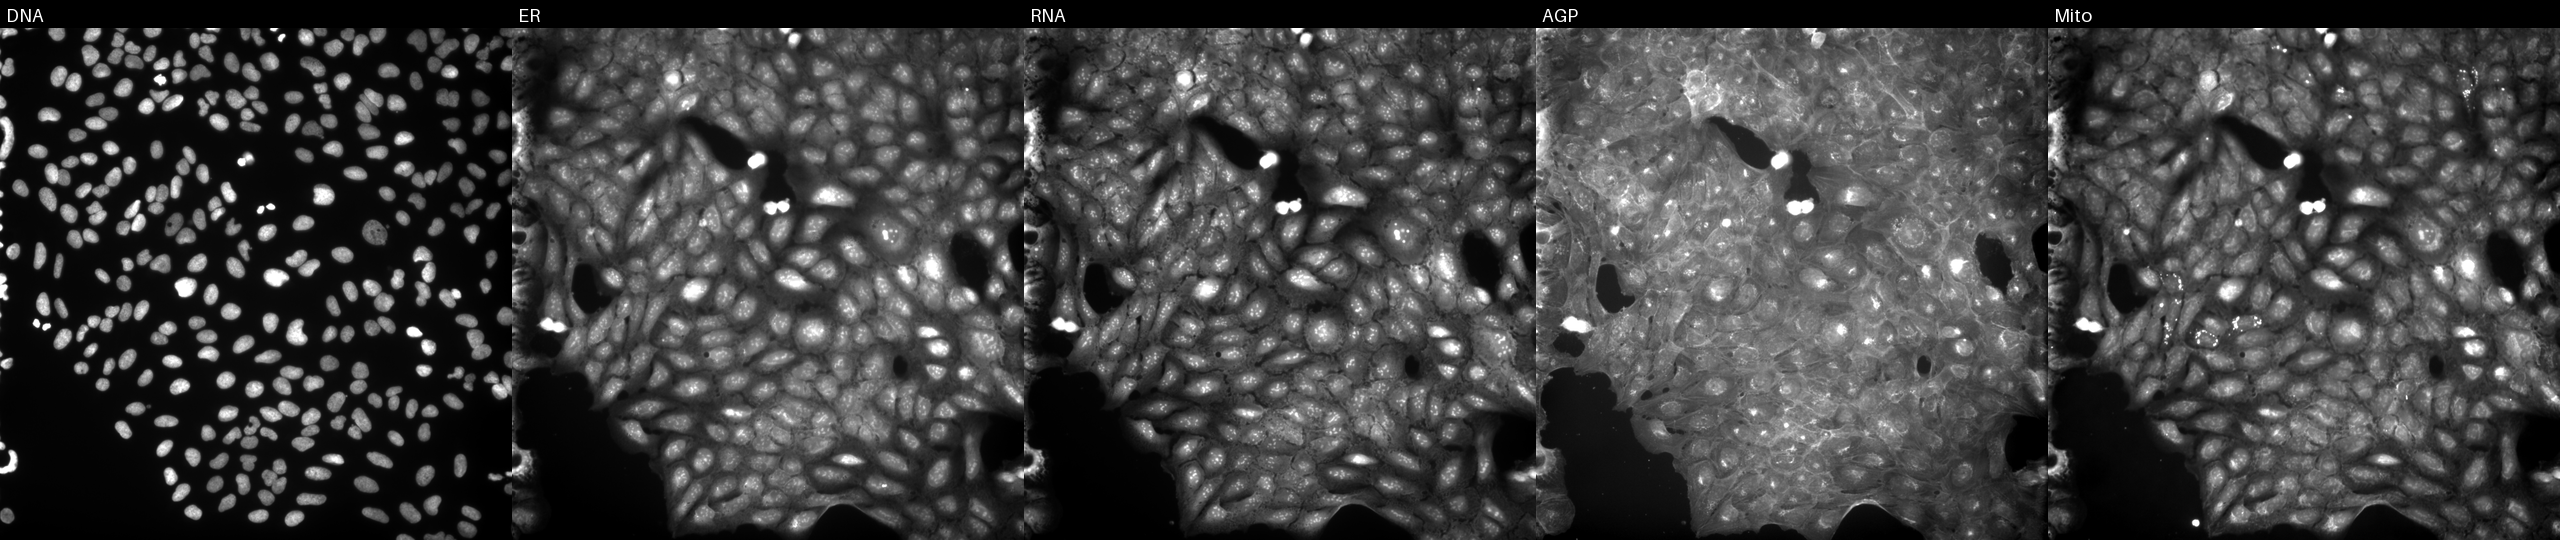
Five-channel Cell Painting image of U2OS cells exposed to DMSO alone as a negative control (JUMP id JCP2022_033924). Channels (left→right): DNA, ER, RNA, AGP, and Mito. Source 9, plate GR00003381, well B26.